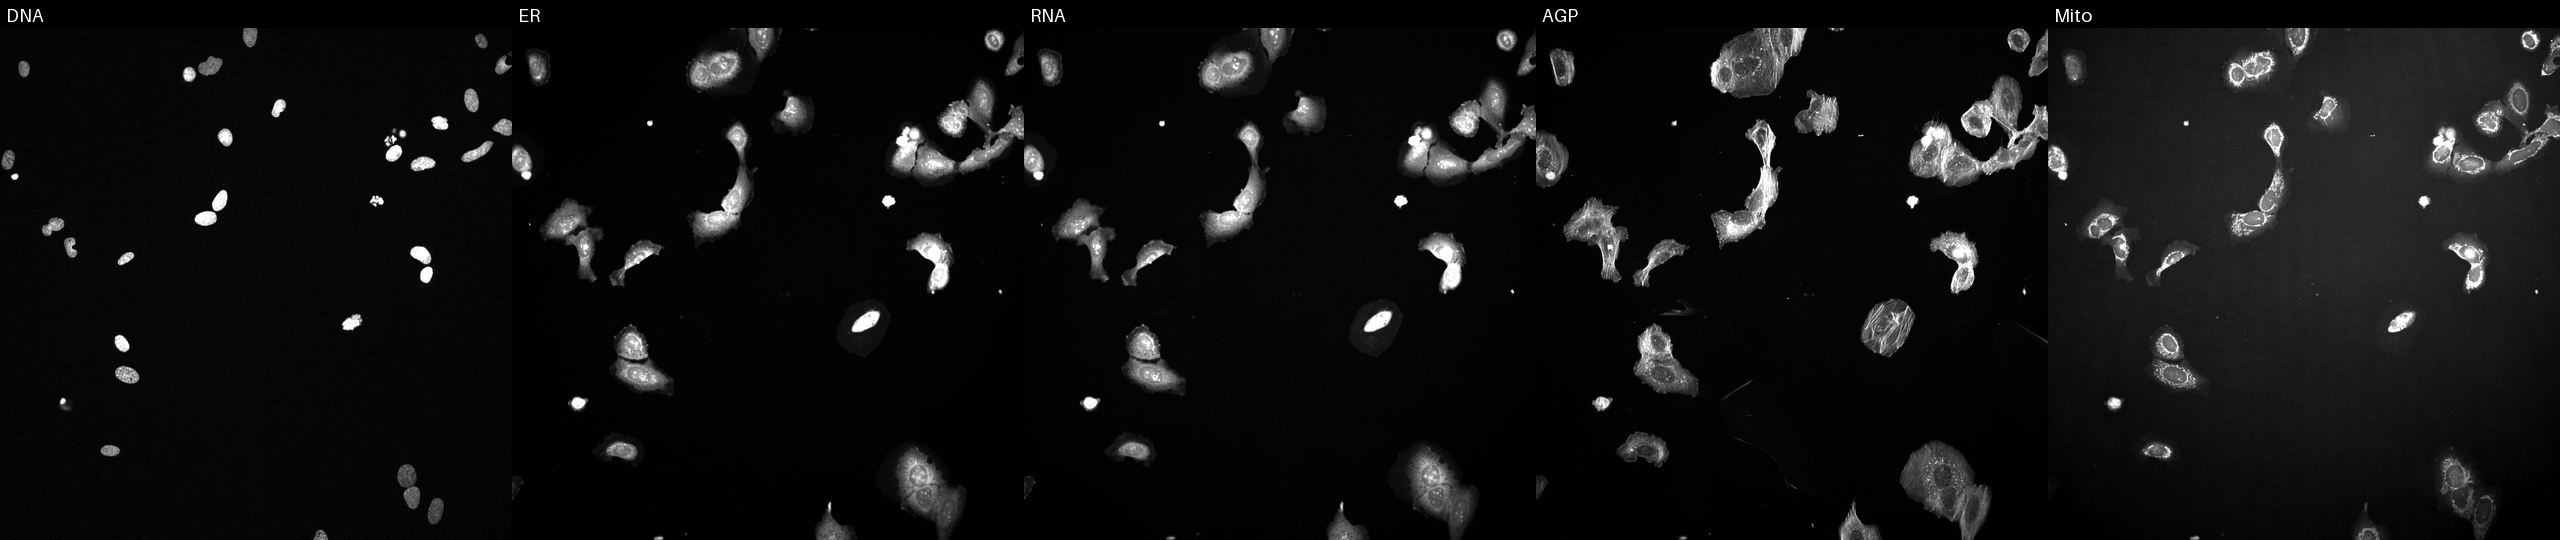
This image strip shows the five Cell Painting channels for a single field of U2OS cells perturbed with a small-molecule compound (InChIKey CWHUFRVAEUJCEF-UHFFFAOYSA-N). From left to right: DNA (nuclei); ER (endoplasmic reticulum); RNA (nucleoli and cytoplasmic RNA); AGP (actin cytoskeleton, Golgi, and plasma membrane); Mito (mitochondria).